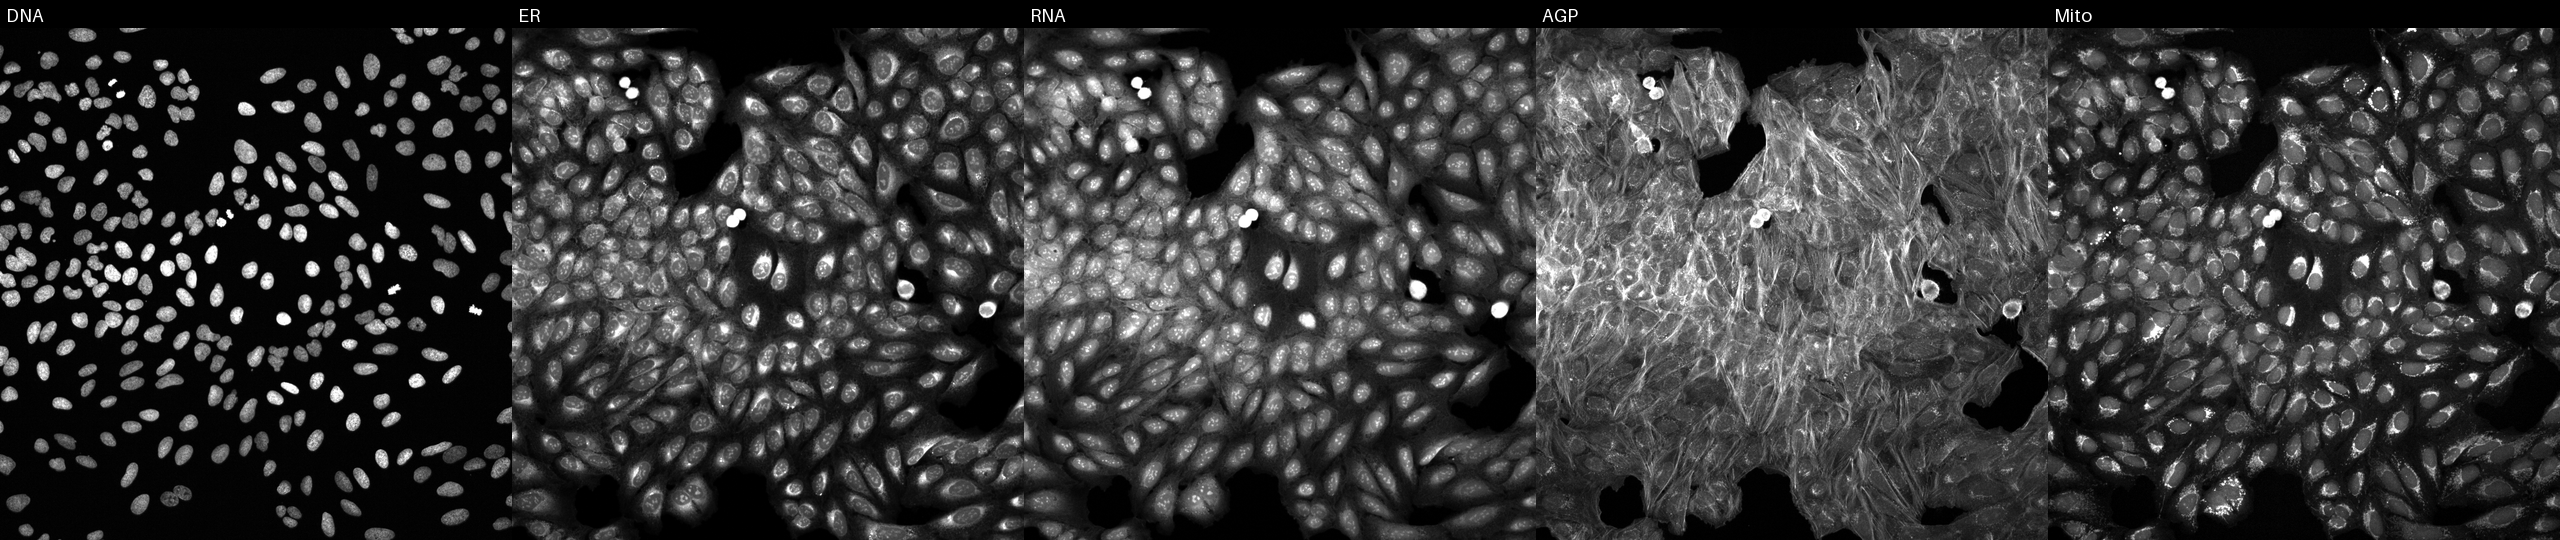
From left to right: Hoechst 33342, concanavalin A, SYTO 14, phalloidin and WGA, MitoTracker. U2OS osteosarcoma cells perturbed with a small-molecule compound (InChIKey VCKUSRYTPJJLNI-UHFFFAOYSA-N). Cell Painting assay, JUMP-CP dataset.